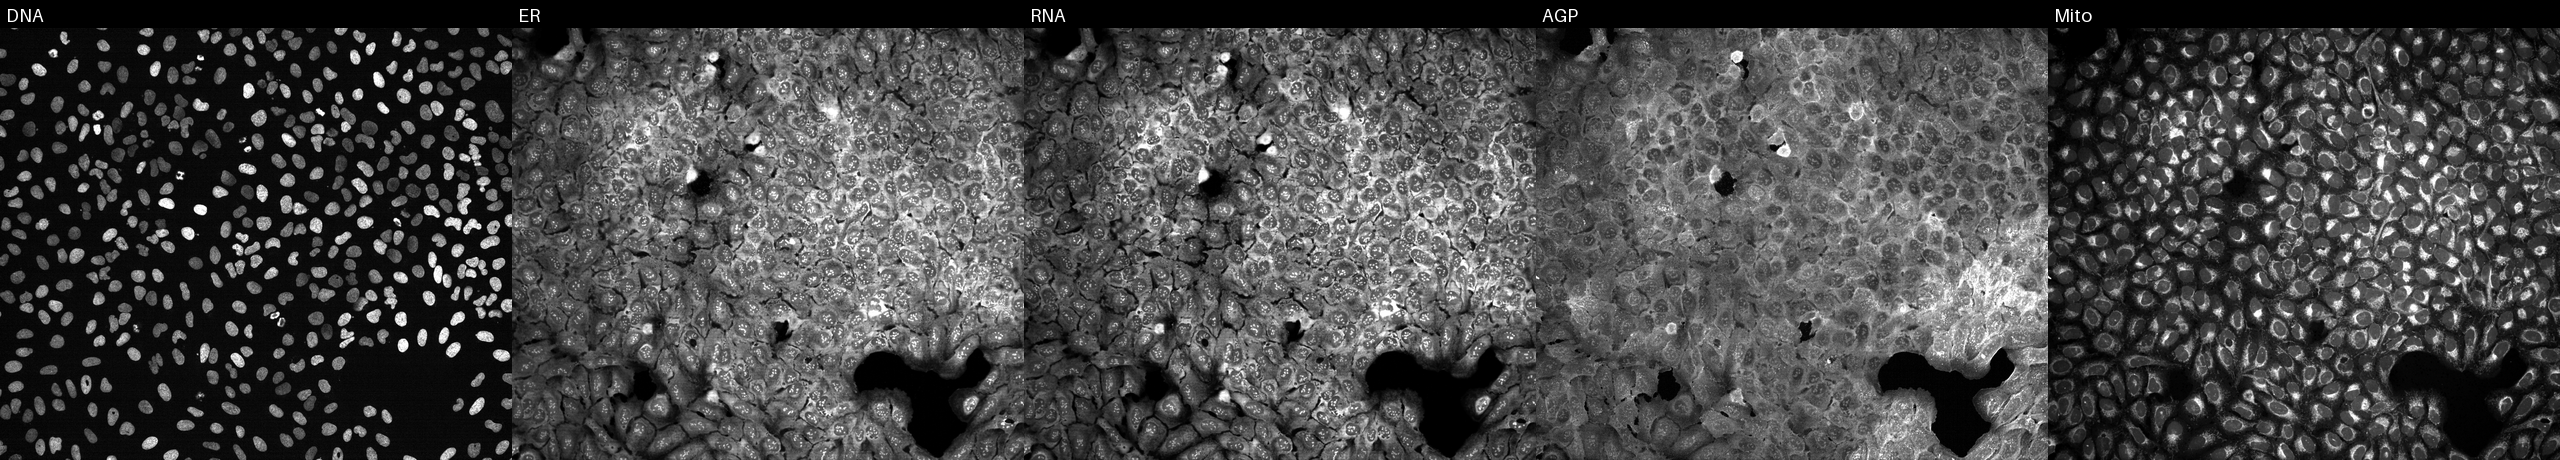
U2OS cells, Cell Painting assay, following CRISPR knockout of GJC1. The five panels, left to right, show Hoechst 33342, concanavalin A, SYTO 14, phalloidin and WGA, MitoTracker. Each panel is percentile-stretched 16-bit fluorescence.